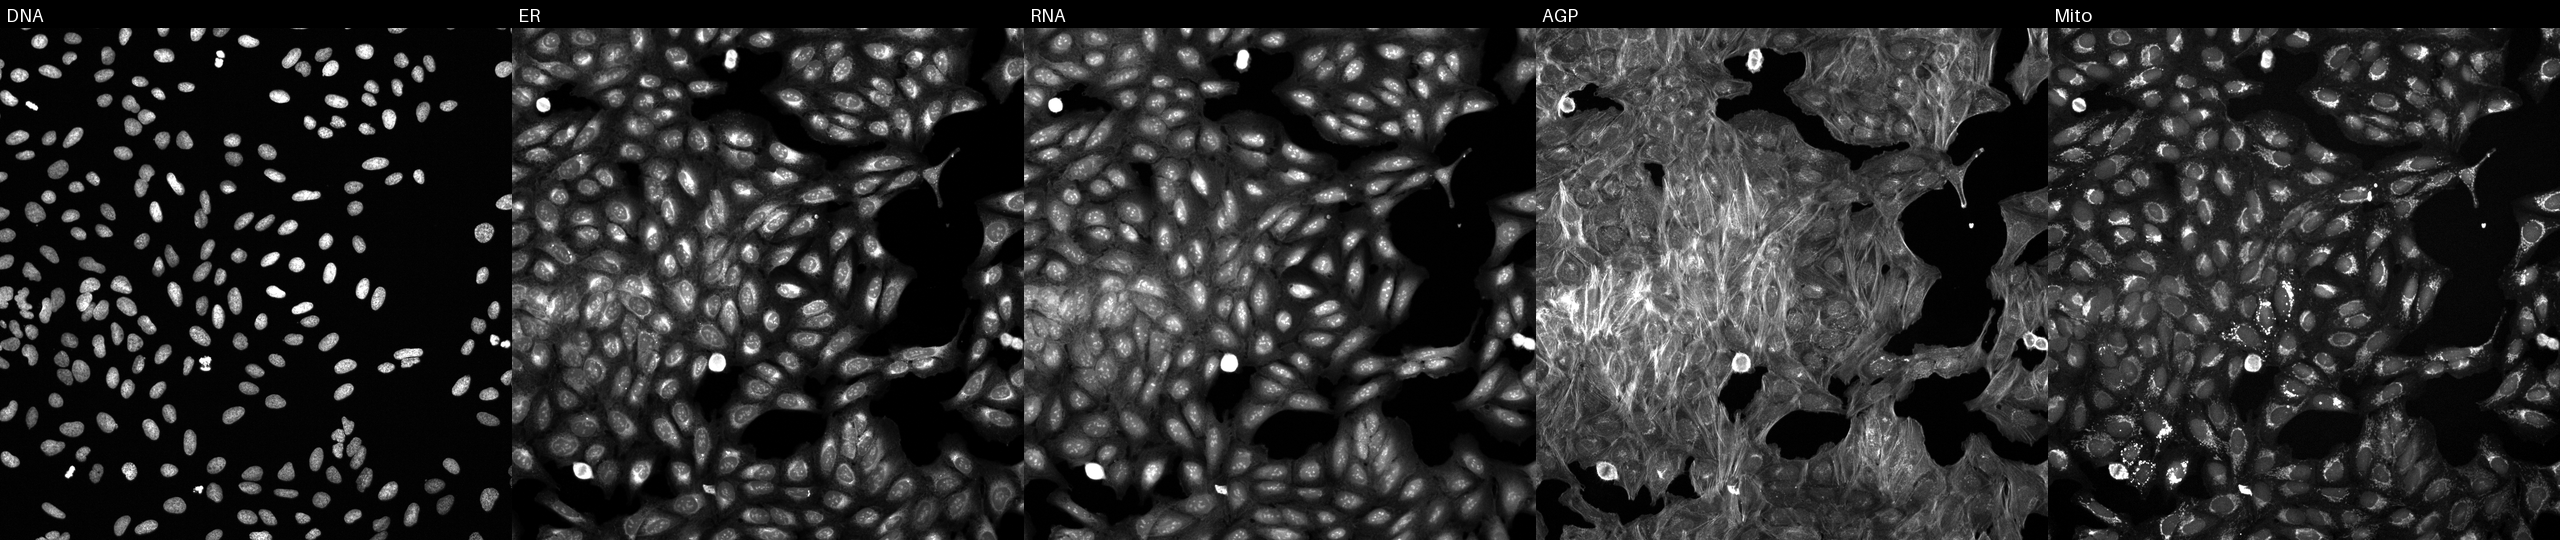
This image strip shows the five Cell Painting channels for a single field of U2OS cells treated with DMSO vehicle only (negative control) (JUMP id JCP2022_033924). The five panels, left to right, show DNA, ER, RNA, AGP, and Mito.